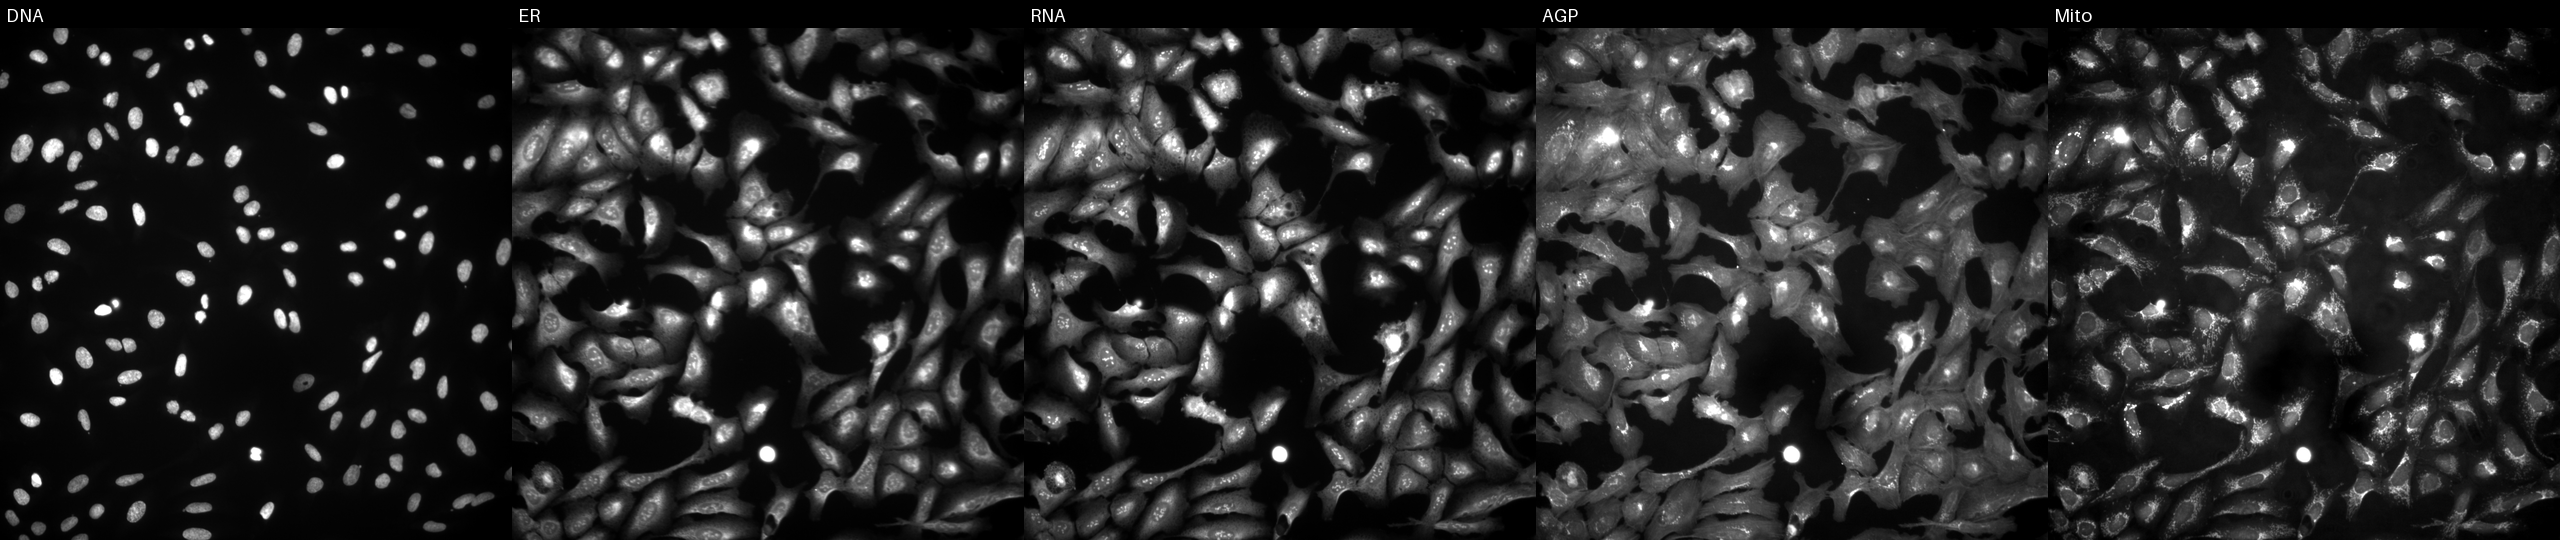
Channels (left→right): DNA (nuclei); ER (endoplasmic reticulum); RNA (nucleoli and cytoplasmic RNA); AGP (actin cytoskeleton, Golgi, and plasma membrane); Mito (mitochondria). U2OS osteosarcoma cells with DRD2 overexpressed (ORF) (JUMP id JCP2022_900432). Cell Painting assay, JUMP-CP dataset. Source 4, plate BR00124790, well D15.